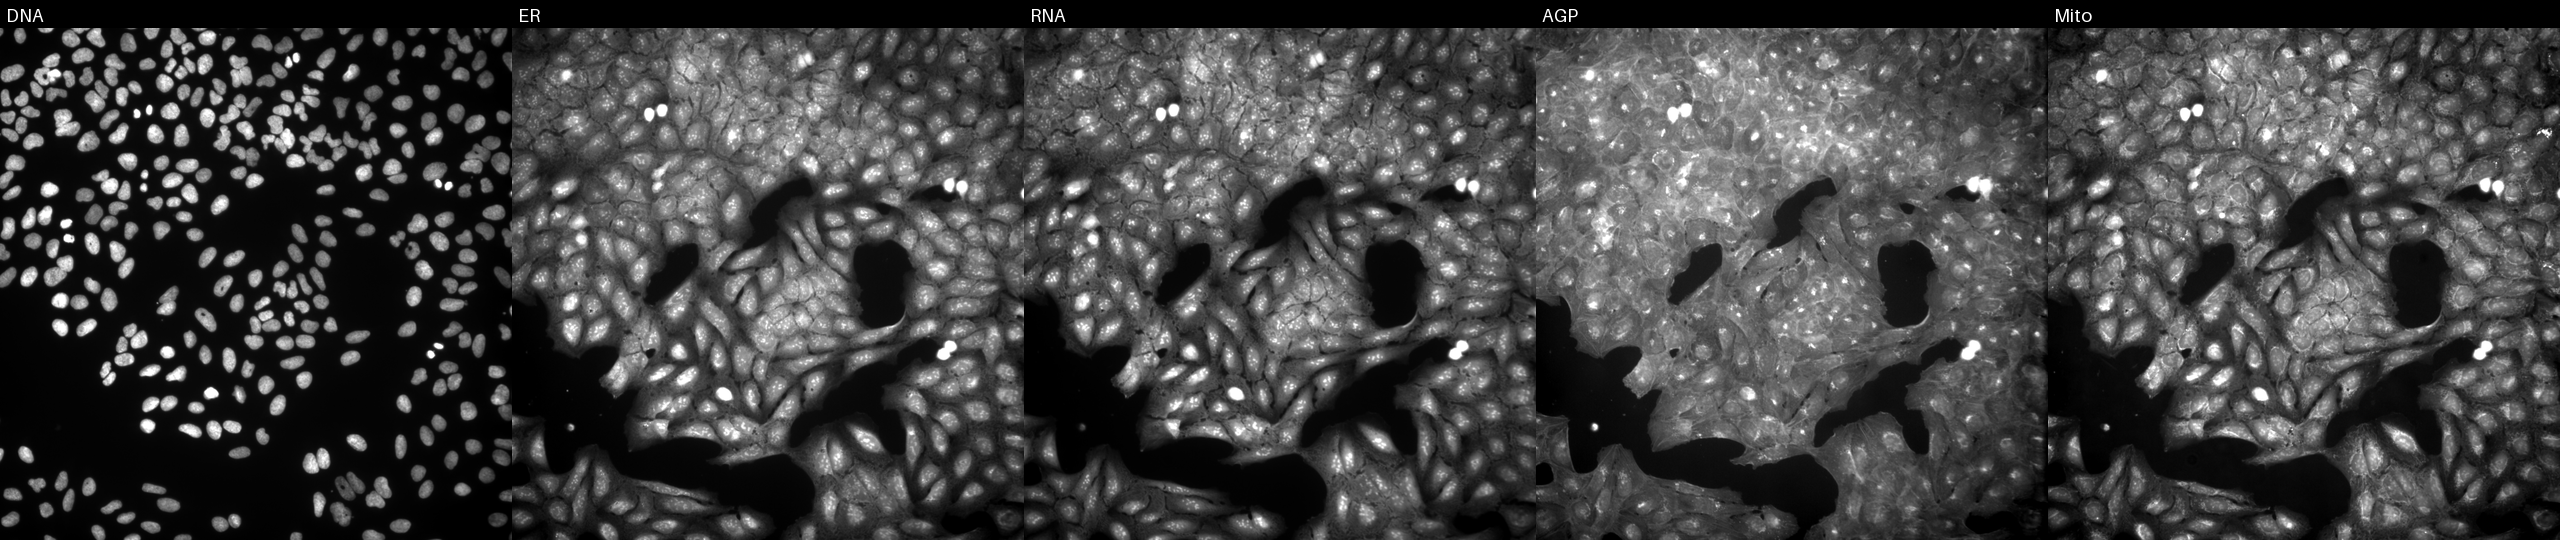
This image strip shows the five Cell Painting channels for a single field of U2OS cells treated with a small-molecule compound (InChIKey OYJXUAABDVJXMF-UHFFFAOYSA-N) [SMILES: CCCOC(=O)Nc1ccc(S(=O)(=O)N=c2nccc[nH]2)cc1]. Channels (left→right): DNA (nuclei); ER (endoplasmic reticulum); RNA (nucleoli and cytoplasmic RNA); AGP (actin cytoskeleton, Golgi, and plasma membrane); Mito (mitochondria).